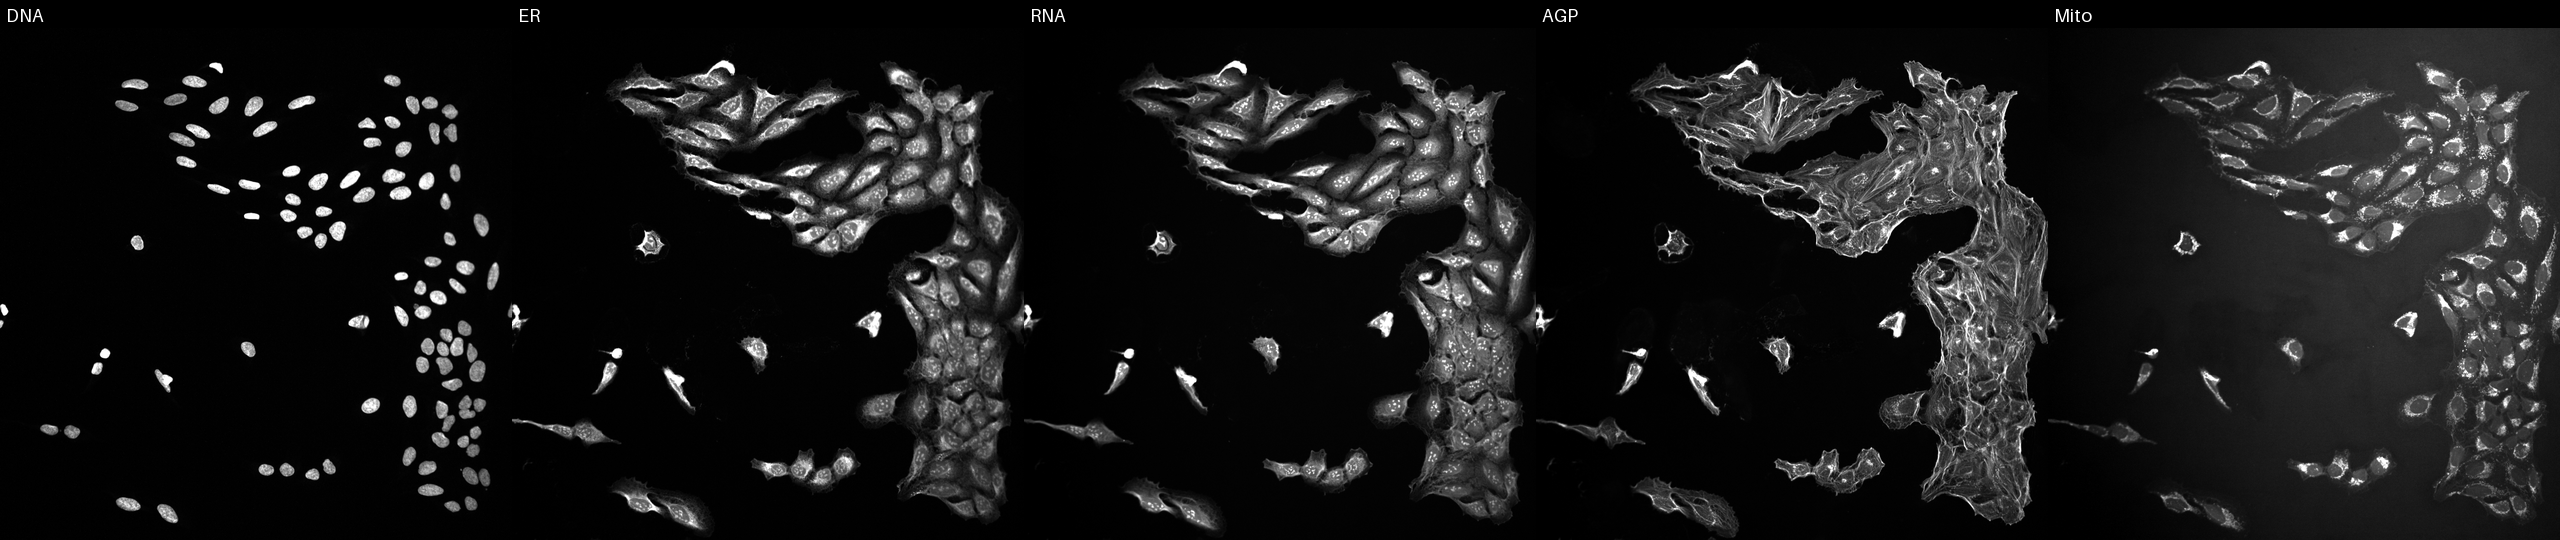
U2OS cells, Cell Painting assay, perturbed with a small-molecule compound. From left to right: Hoechst 33342, concanavalin A, SYTO 14, phalloidin and WGA, MitoTracker. Each panel is percentile-stretched 16-bit fluorescence.